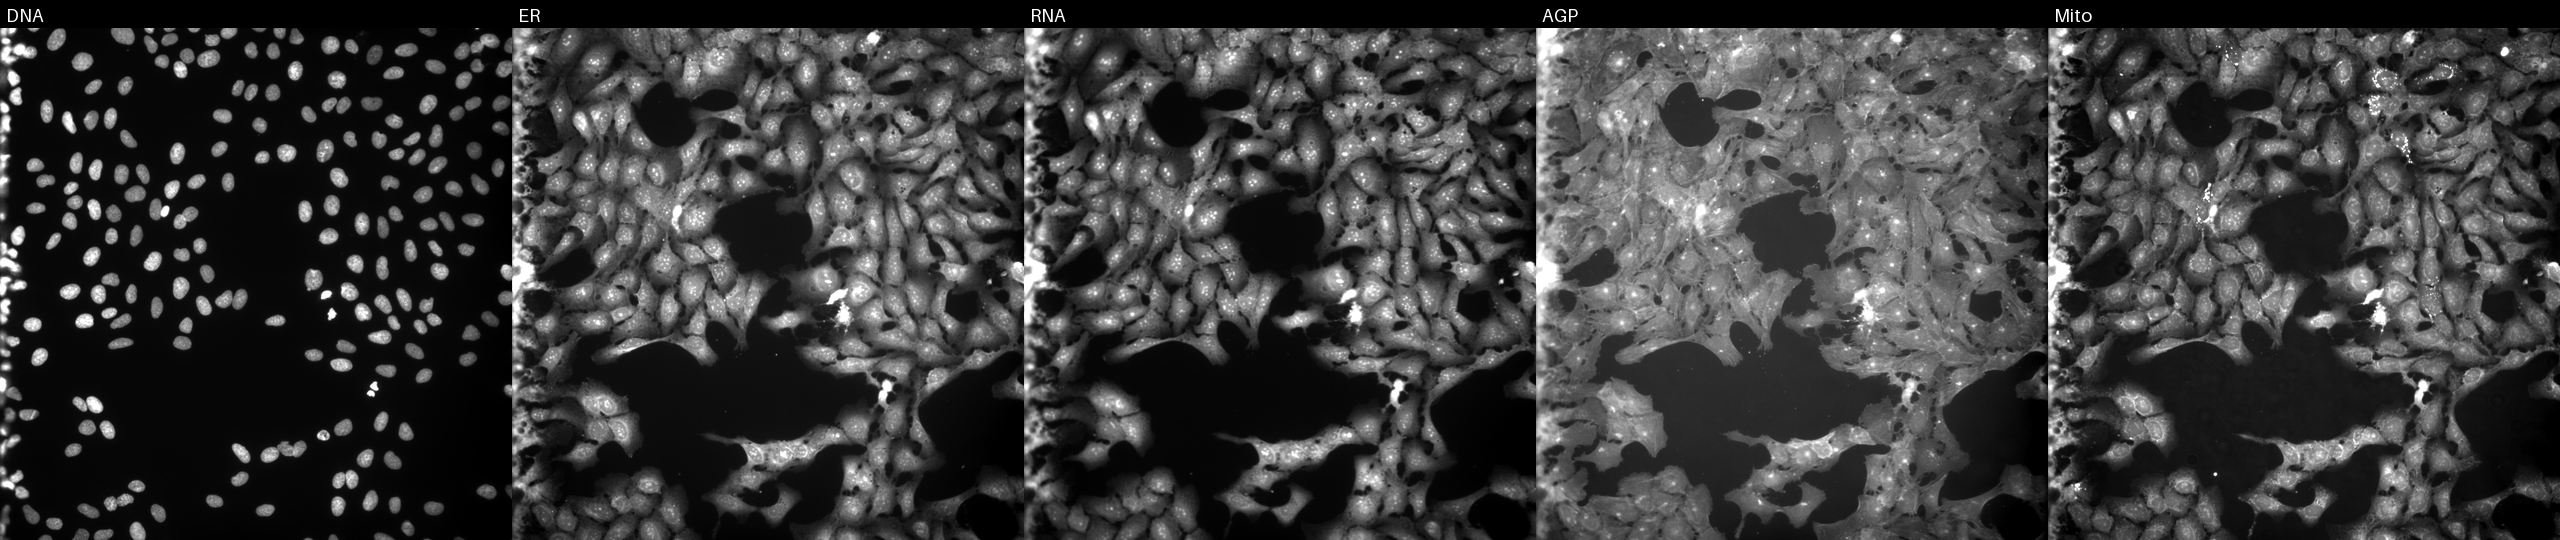
U2OS cells, Cell Painting assay, exposed to the positive-control compound FK-866 (JUMP id JCP2022_046054). From left to right: Hoechst 33342, concanavalin A, SYTO 14, phalloidin and WGA, MitoTracker. Each panel is percentile-stretched 16-bit fluorescence. Source 9, plate GR00003382, well D25.